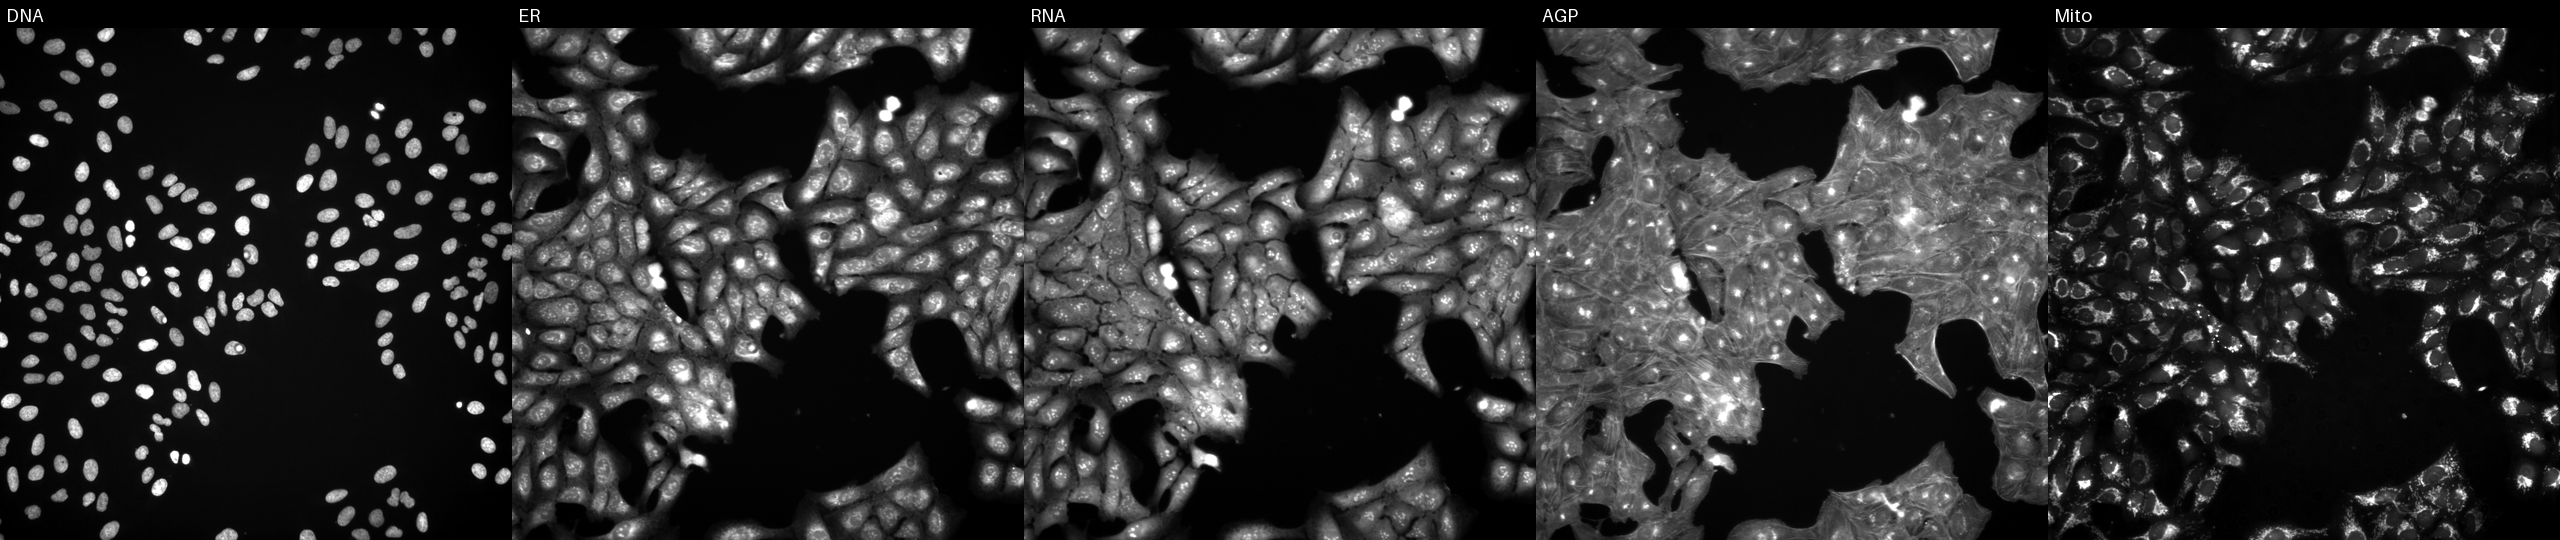
This image strip shows the five Cell Painting channels for a single field of U2OS cells exposed to DMSO alone as a negative control. From left to right: DNA (nuclei); ER (endoplasmic reticulum); RNA (nucleoli and cytoplasmic RNA); AGP (actin cytoskeleton, Golgi, and plasma membrane); Mito (mitochondria). Source 3, plate JCPQC051, well L10.